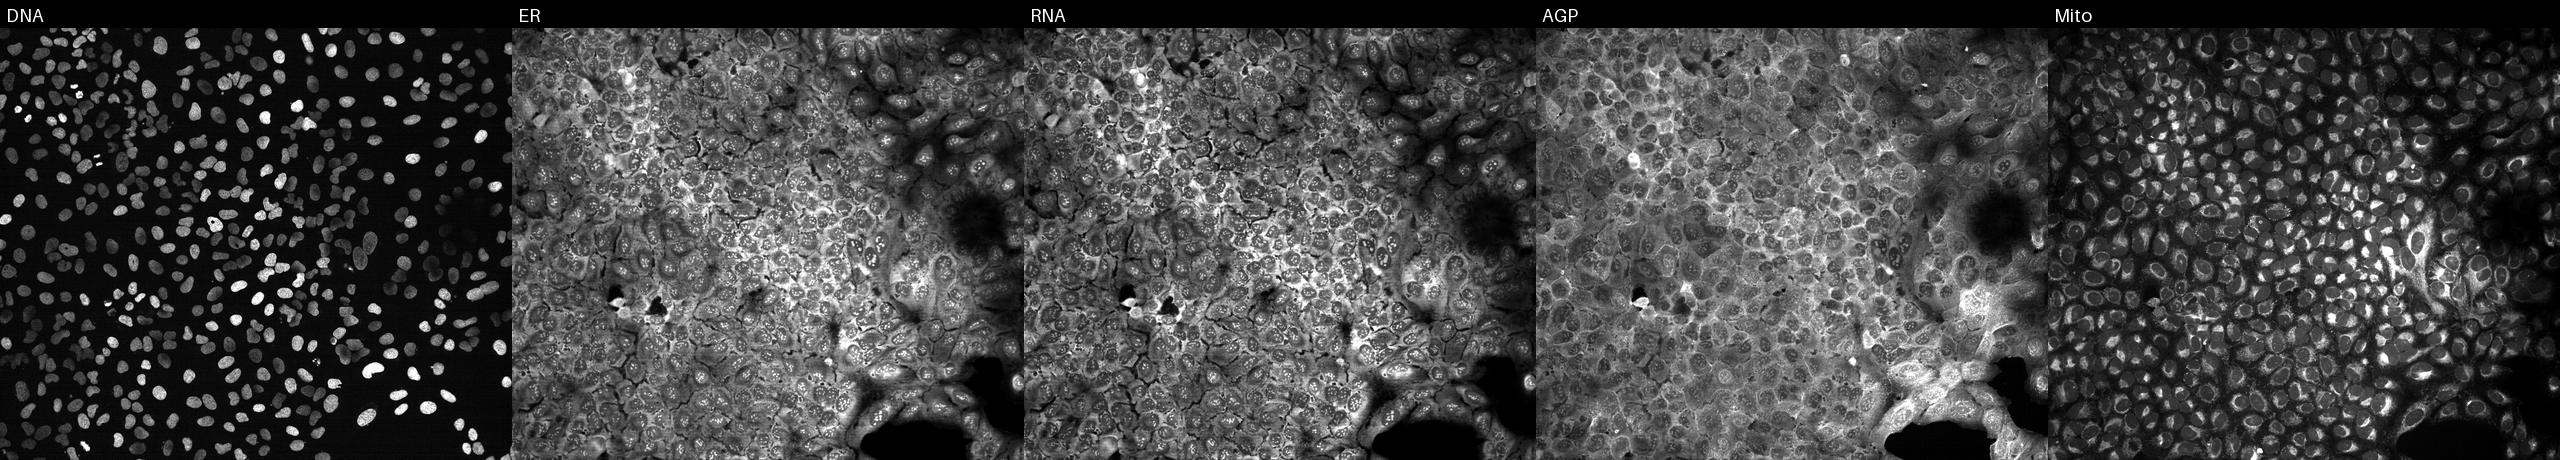
Panels show, left to right, DNA (nuclei); ER (endoplasmic reticulum); RNA (nucleoli and cytoplasmic RNA); AGP (actin cytoskeleton, Golgi, and plasma membrane); Mito (mitochondria). U2OS osteosarcoma cells CRISPR-edited to disrupt OGG1. Cell Painting assay, JUMP-CP dataset. Source 13, plate CP-CC9-R3-01, well B08.